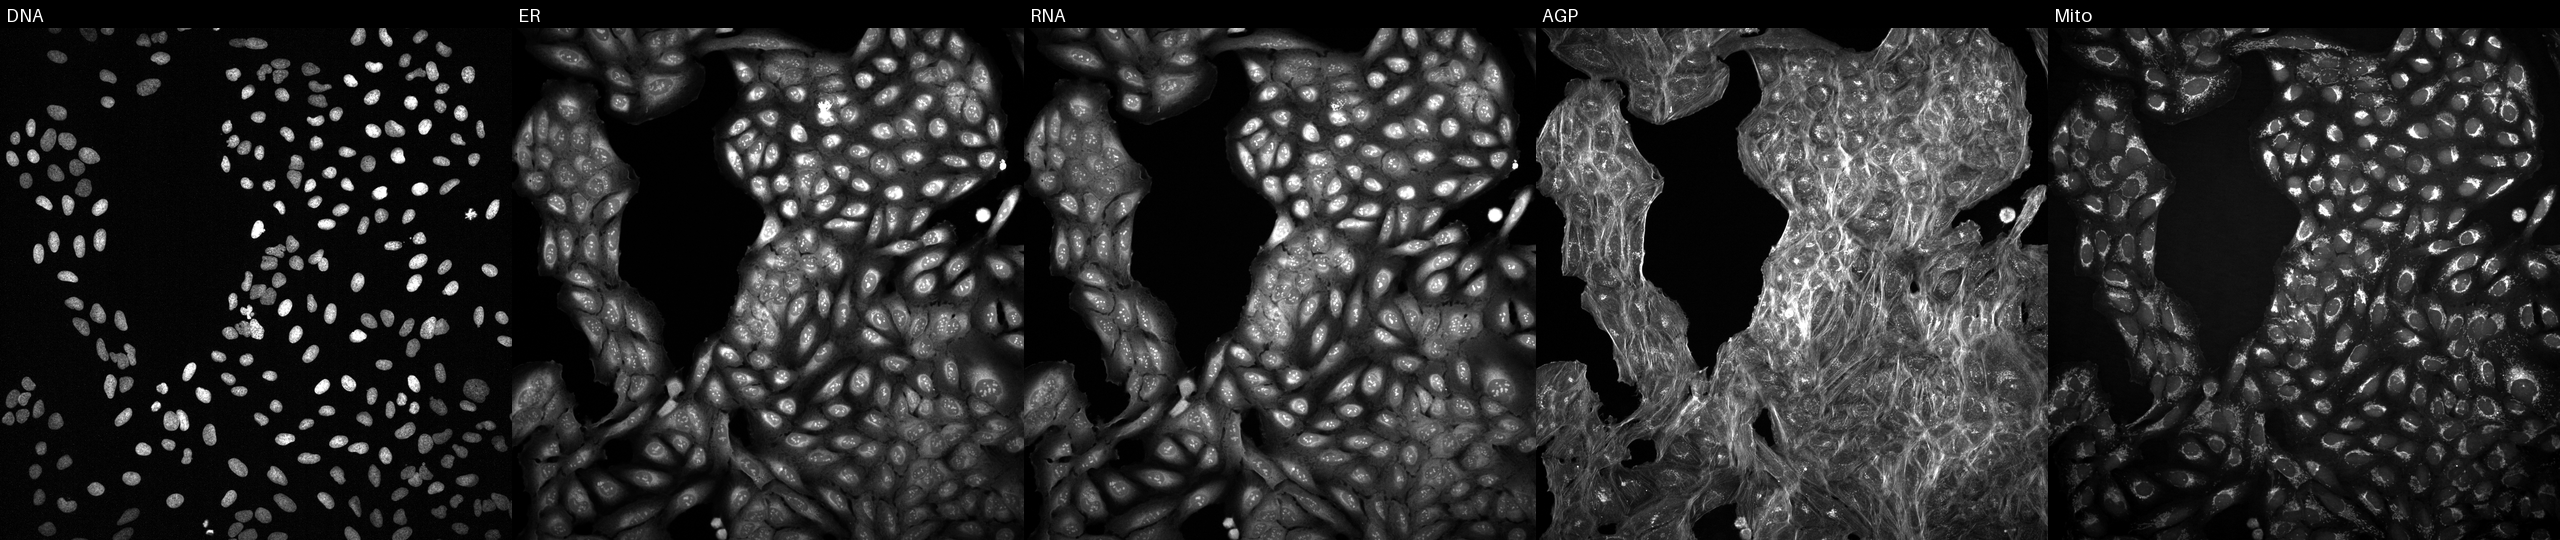
Five-channel Cell Painting image of U2OS cells exposed to a small-molecule compound (InChIKey WJBLNOPPDWQMCH-UHFFFAOYSA-N). From left to right: DNA (nuclei); ER (endoplasmic reticulum); RNA (nucleoli and cytoplasmic RNA); AGP (actin cytoskeleton, Golgi, and plasma membrane); Mito (mitochondria).